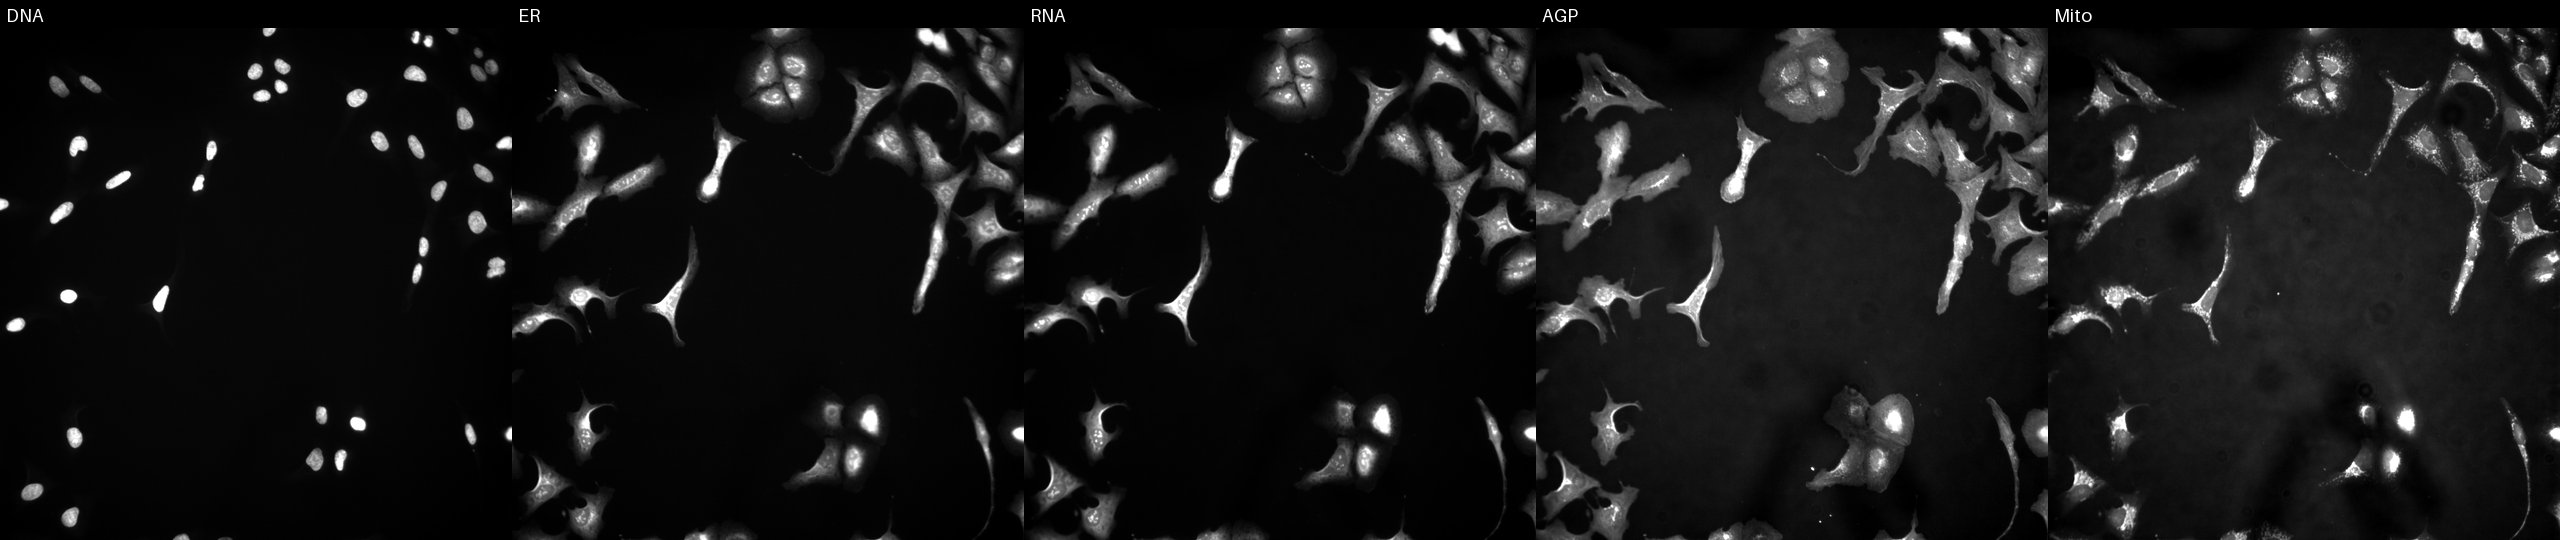
U2OS cells, Cell Painting assay, with DUSP3 overexpressed (ORF). Panels show, left to right, Hoechst 33342, concanavalin A, SYTO 14, phalloidin and WGA, MitoTracker. Each panel is percentile-stretched 16-bit fluorescence.